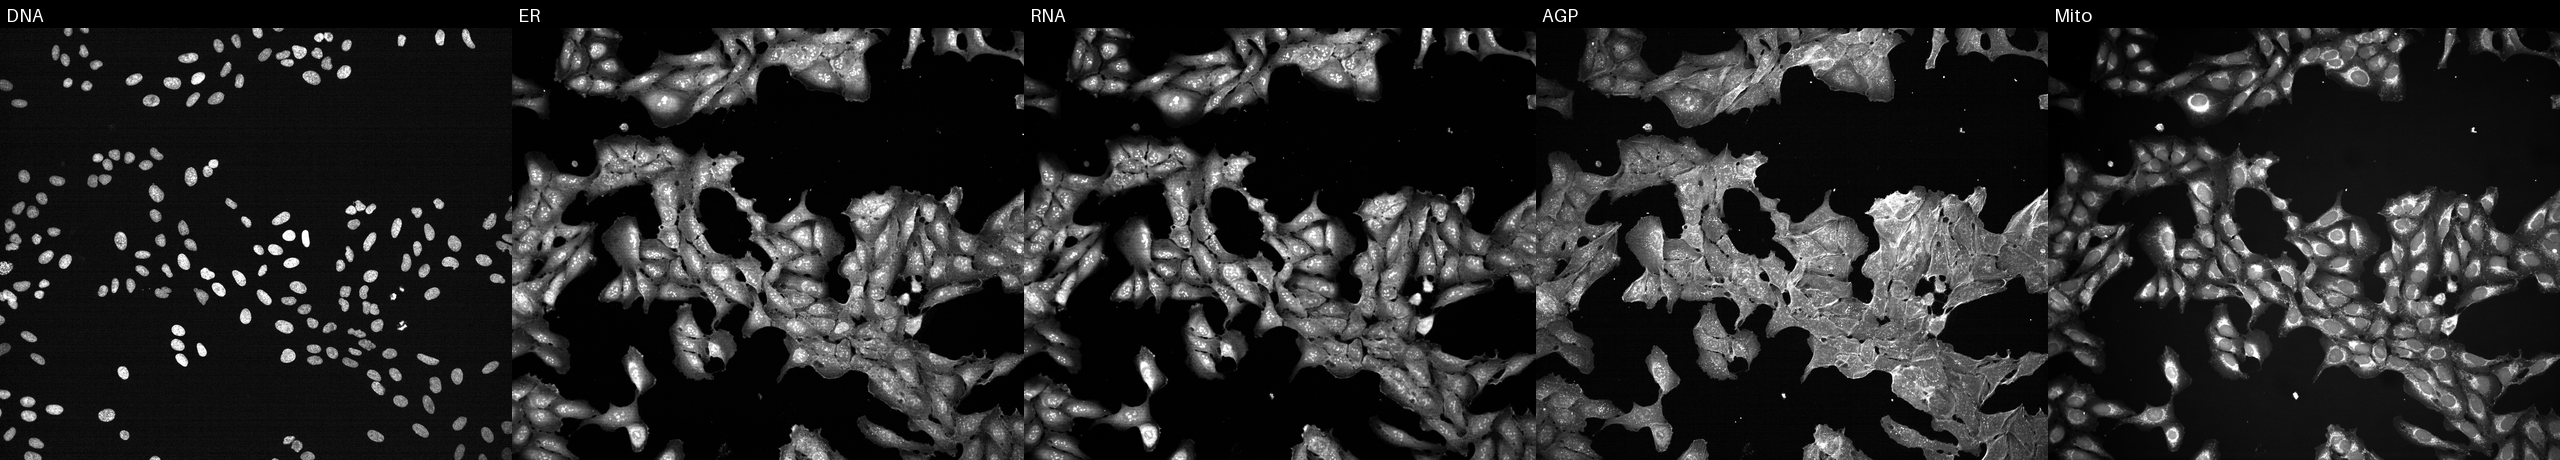
U2OS cells, Cell Painting assay, treated with a small-molecule compound (InChIKey NMUSYJAQQFHJEW-UHFFFAOYSA-N) [SMILES: N=c1ncn(C2OC(CO)C(O)C2O)c(=O)[nH]1] (JUMP id JCP2022_060040). Channels (left→right): Hoechst 33342, concanavalin A, SYTO 14, phalloidin and WGA, MitoTracker. Each panel is percentile-stretched 16-bit fluorescence. Source 7, plate CP3-SC1-25, well H21.